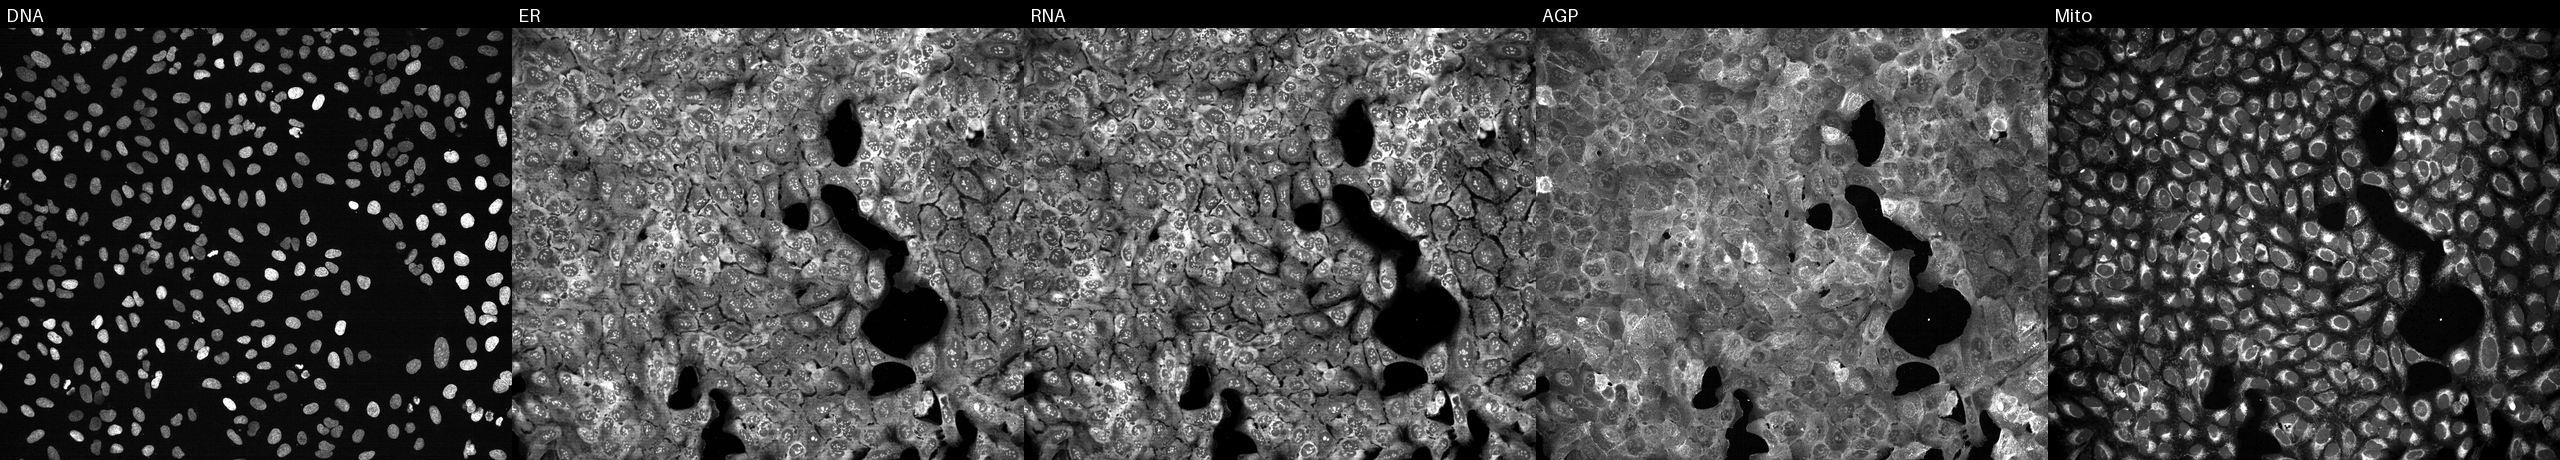
Channels (left→right): DNA (nuclei); ER (endoplasmic reticulum); RNA (nucleoli and cytoplasmic RNA); AGP (actin cytoskeleton, Golgi, and plasma membrane); Mito (mitochondria). U2OS osteosarcoma cells with UGDH knocked out by CRISPR (JUMP id JCP2022_807514). Cell Painting assay, JUMP-CP dataset. Source 13, plate CP-CC9-R2-02, well F13.